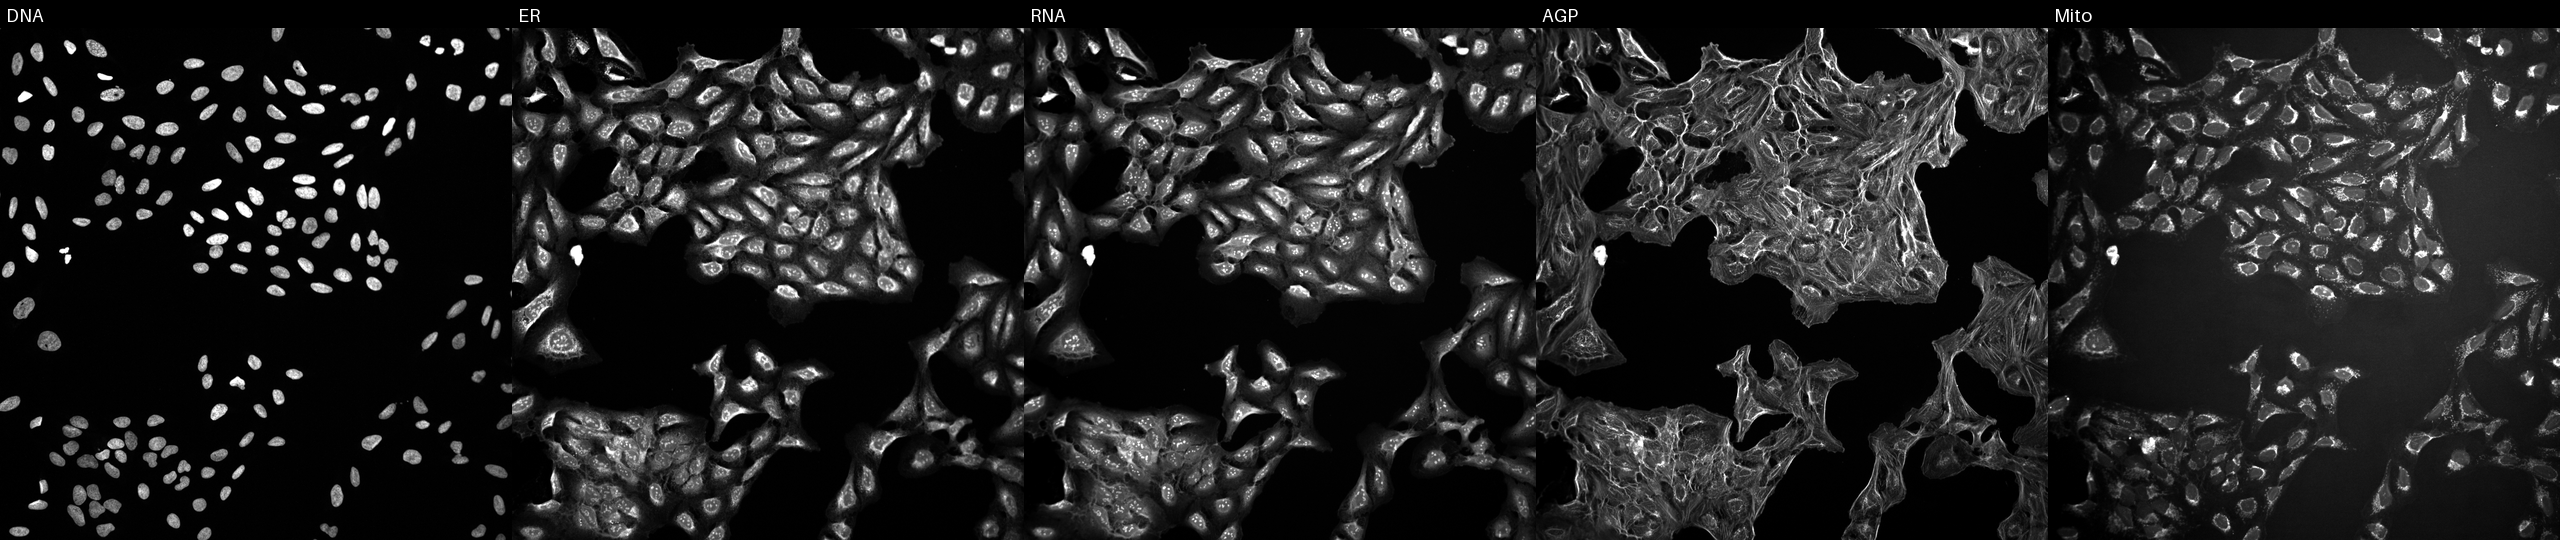
U2OS cells, Cell Painting assay, exposed to a small-molecule compound (InChIKey YULUCECVQOCQFQ-UHFFFAOYSA-N) (JUMP id JCP2022_110929). Panels show, left to right, DNA (nuclei); ER (endoplasmic reticulum); RNA (nucleoli and cytoplasmic RNA); AGP (actin cytoskeleton, Golgi, and plasma membrane); Mito (mitochondria). Each panel is percentile-stretched 16-bit fluorescence.